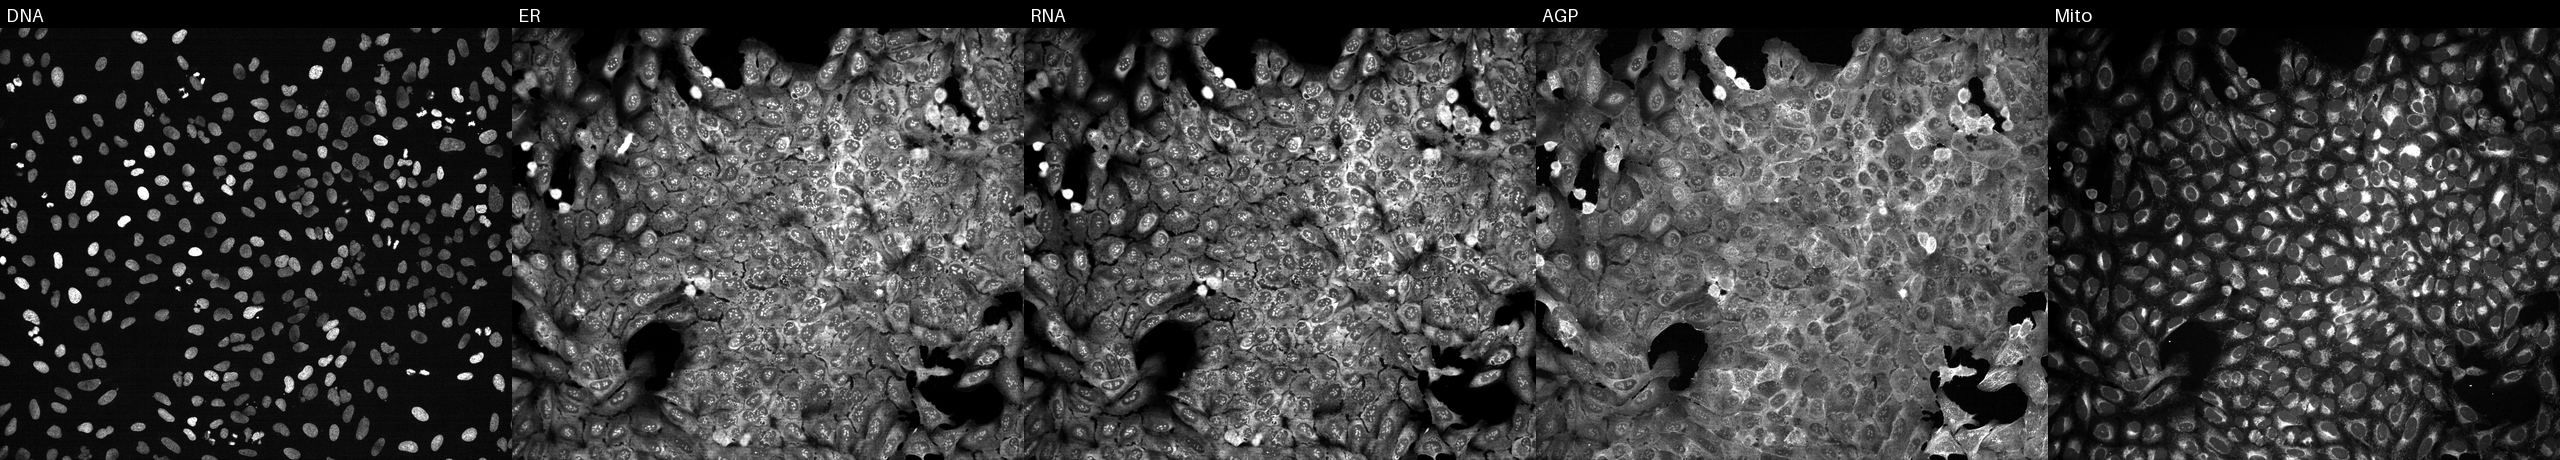
Channels (left→right): DNA (nuclei); ER (endoplasmic reticulum); RNA (nucleoli and cytoplasmic RNA); AGP (actin cytoskeleton, Golgi, and plasma membrane); Mito (mitochondria). U2OS osteosarcoma cells CRISPR-edited to disrupt ARHGAP5 (JUMP id JCP2022_800563). Cell Painting assay, JUMP-CP dataset. Source 13, plate CP-CC9-R3-01, well D16.